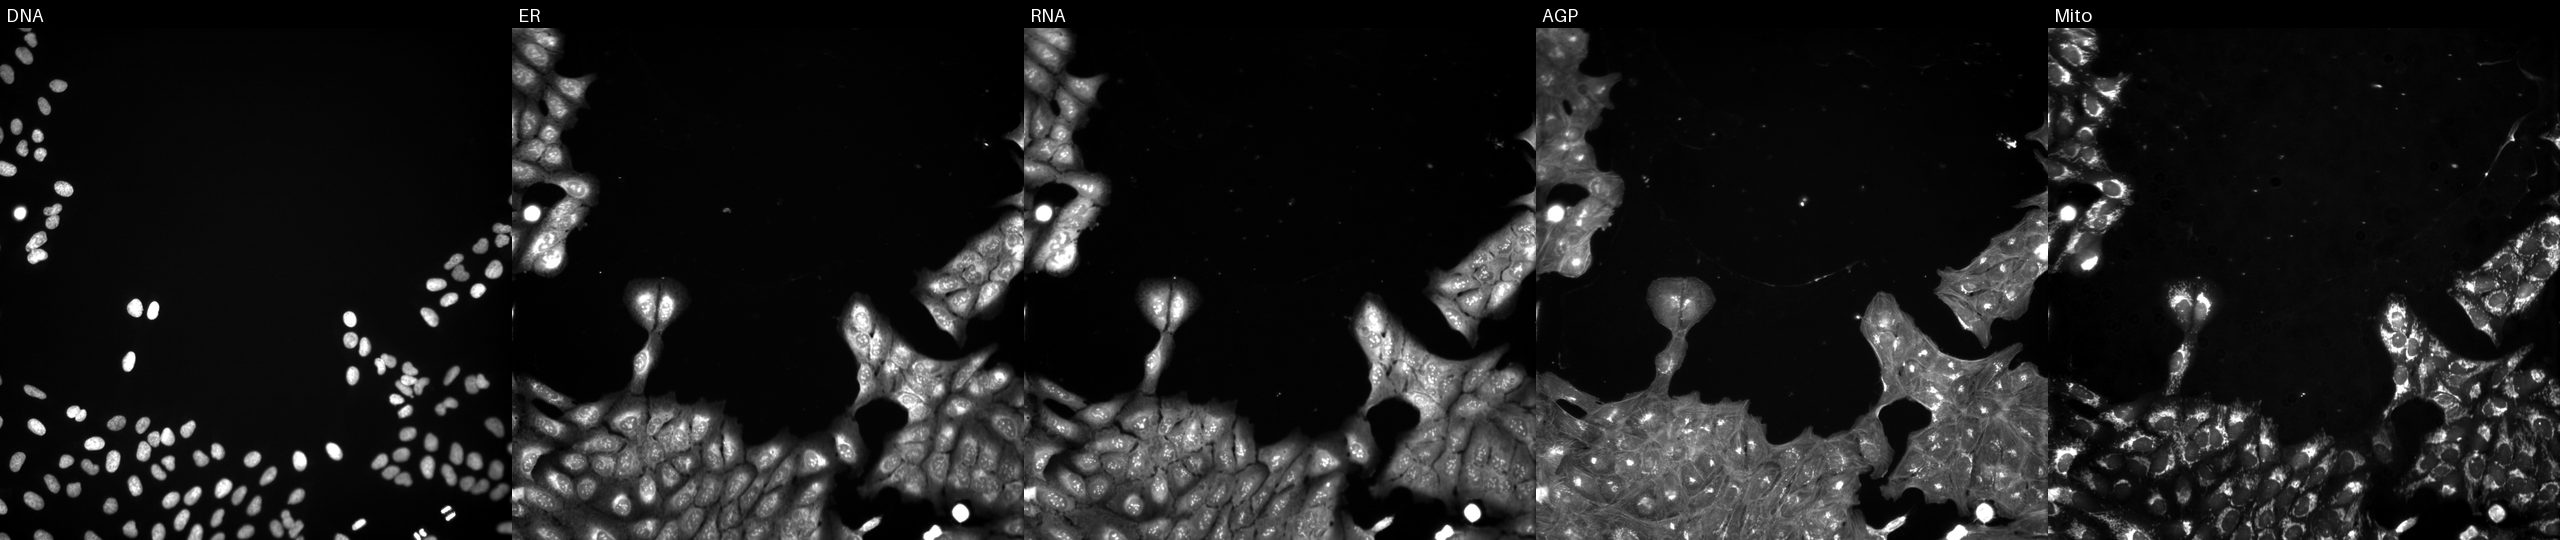
U2OS cells, Cell Painting assay, treated with a small-molecule compound (InChIKey FEWDXGMBVQULLN-UHFFFAOYSA-N) [SMILES: O=C1CCCc2c1nc(-c1ccccc1)n2O]. From left to right: DNA (nuclei); ER (endoplasmic reticulum); RNA (nucleoli and cytoplasmic RNA); AGP (actin cytoskeleton, Golgi, and plasma membrane); Mito (mitochondria). Each panel is percentile-stretched 16-bit fluorescence. Source 3, plate BR5867b3, well P05.